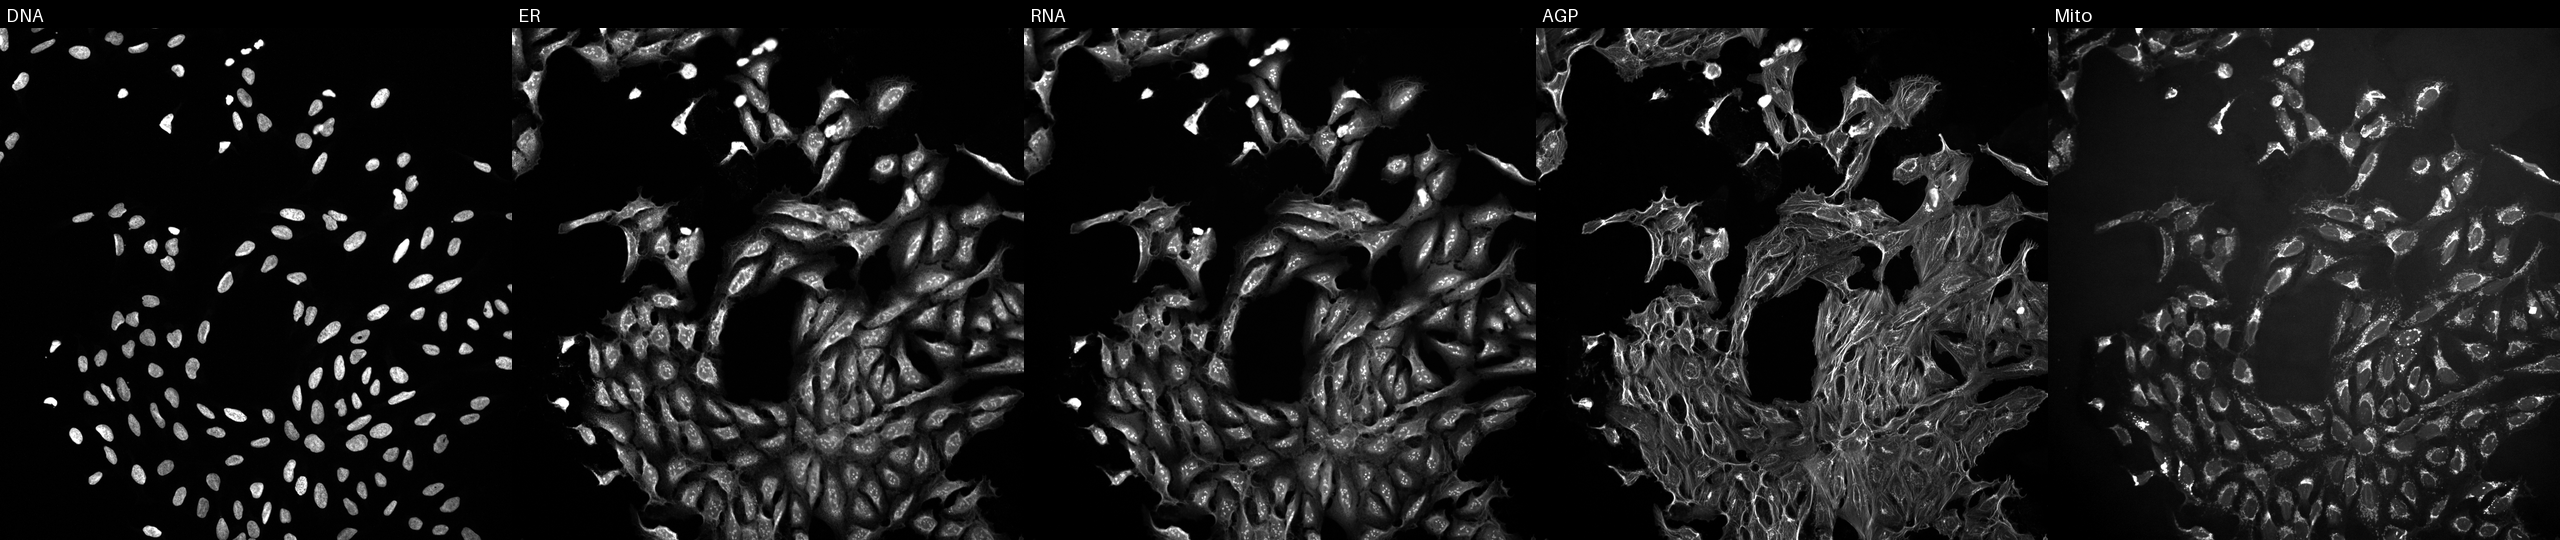
JUMP Cell Painting — TARGET2 plate. U2OS cells treated with DMSO vehicle only (negative control). Panels show, left to right, Hoechst 33342, concanavalin A, SYTO 14, phalloidin and WGA, MitoTracker. Source 10, plate Dest210726-160150, well A20.